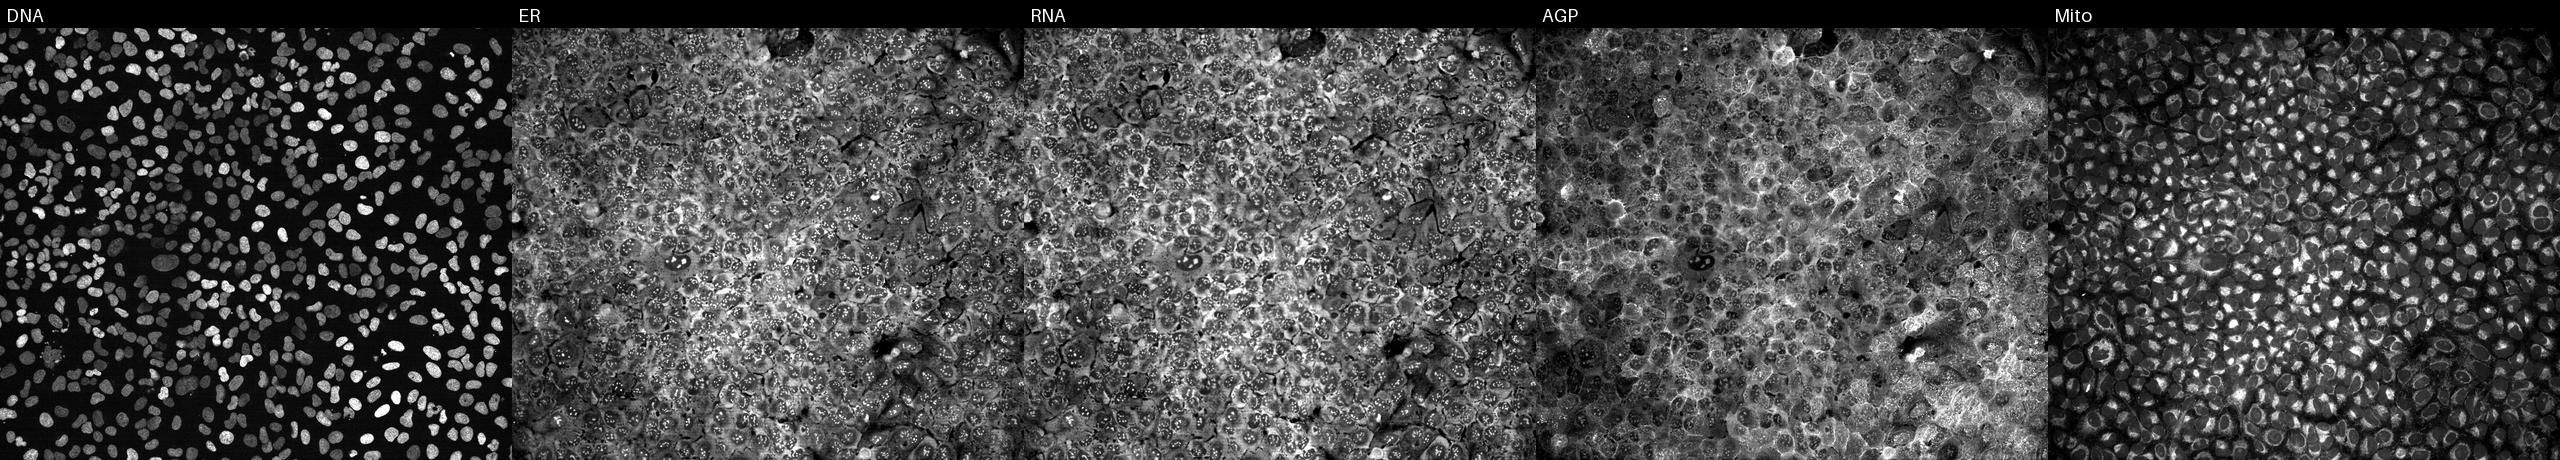
High-content fluorescence microscopy (Cell Painting). Cell line: U2OS. Perturbation: following CRISPR knockout of PIGB (JUMP id JCP2022_805140). Panels show, left to right, Hoechst 33342, concanavalin A, SYTO 14, phalloidin and WGA, MitoTracker.